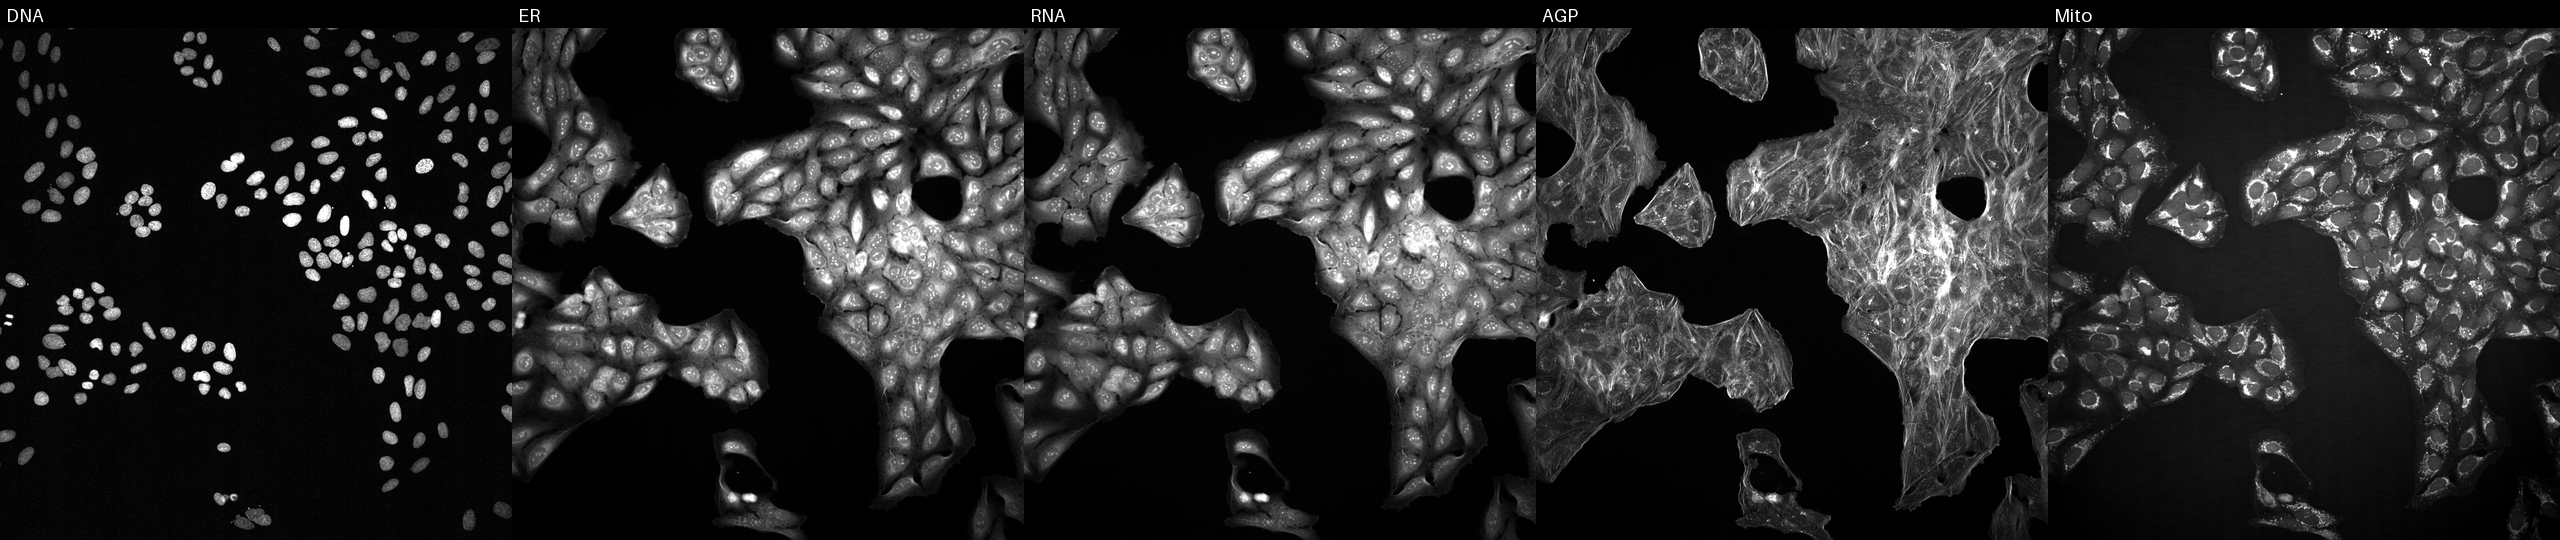
This image strip shows the five Cell Painting channels for a single field of U2OS cells perturbed with a small-molecule compound (JUMP id JCP2022_105696). From left to right: DNA, ER, RNA, AGP, and Mito. Source 2, plate 1053600674, well K11.